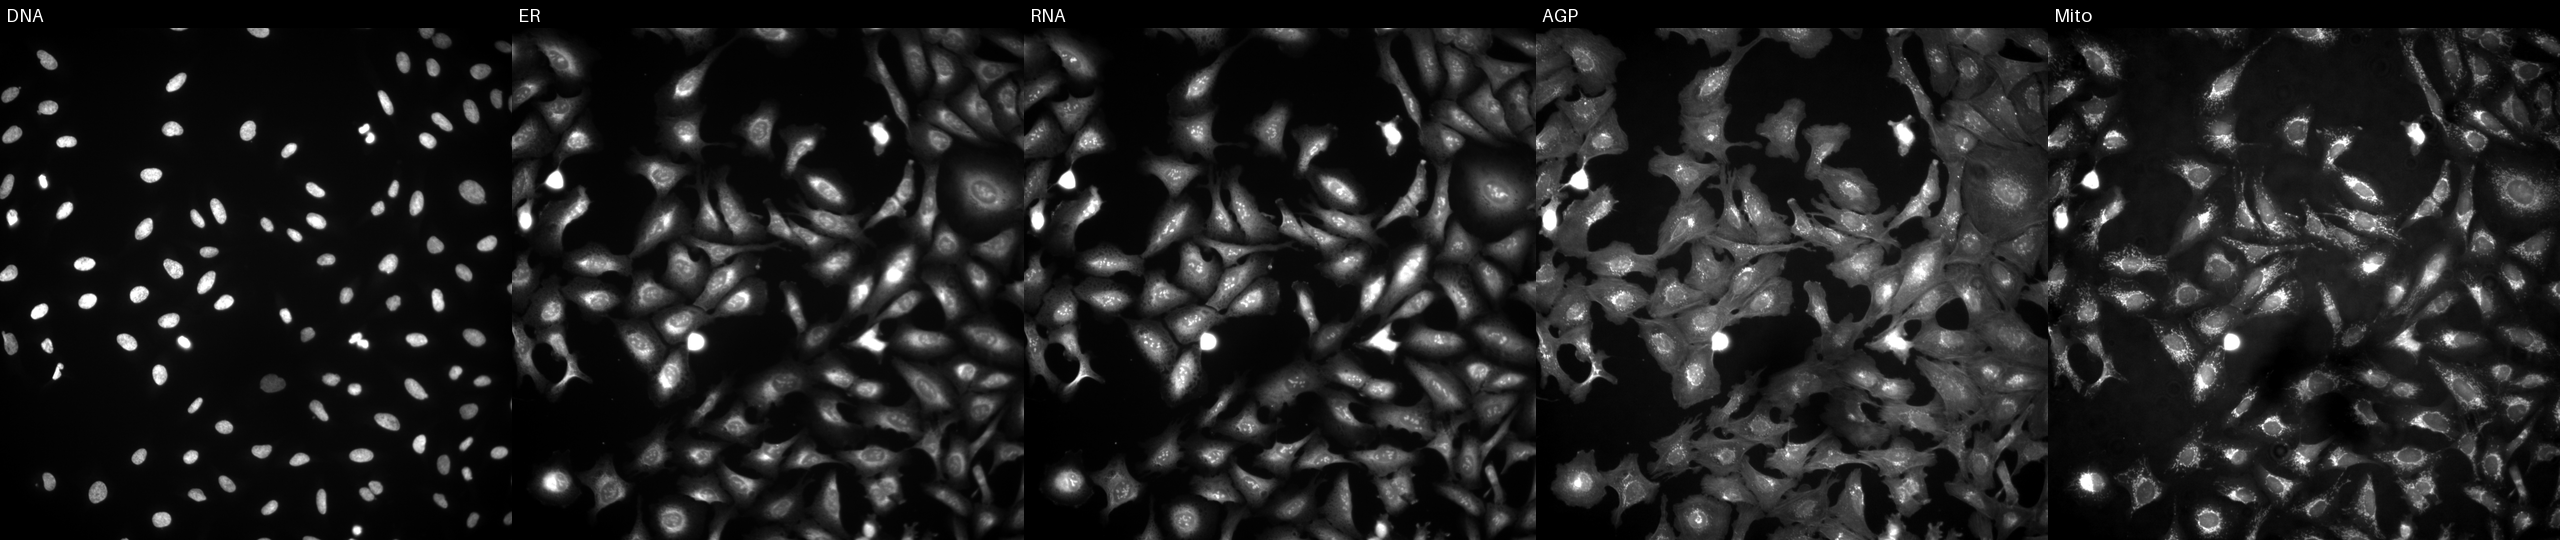
From left to right: Hoechst 33342, concanavalin A, SYTO 14, phalloidin and WGA, MitoTracker. U2OS osteosarcoma cells overexpressing ZNF385C via ORF transduction (JUMP id JCP2022_912475). Cell Painting assay, JUMP-CP dataset.